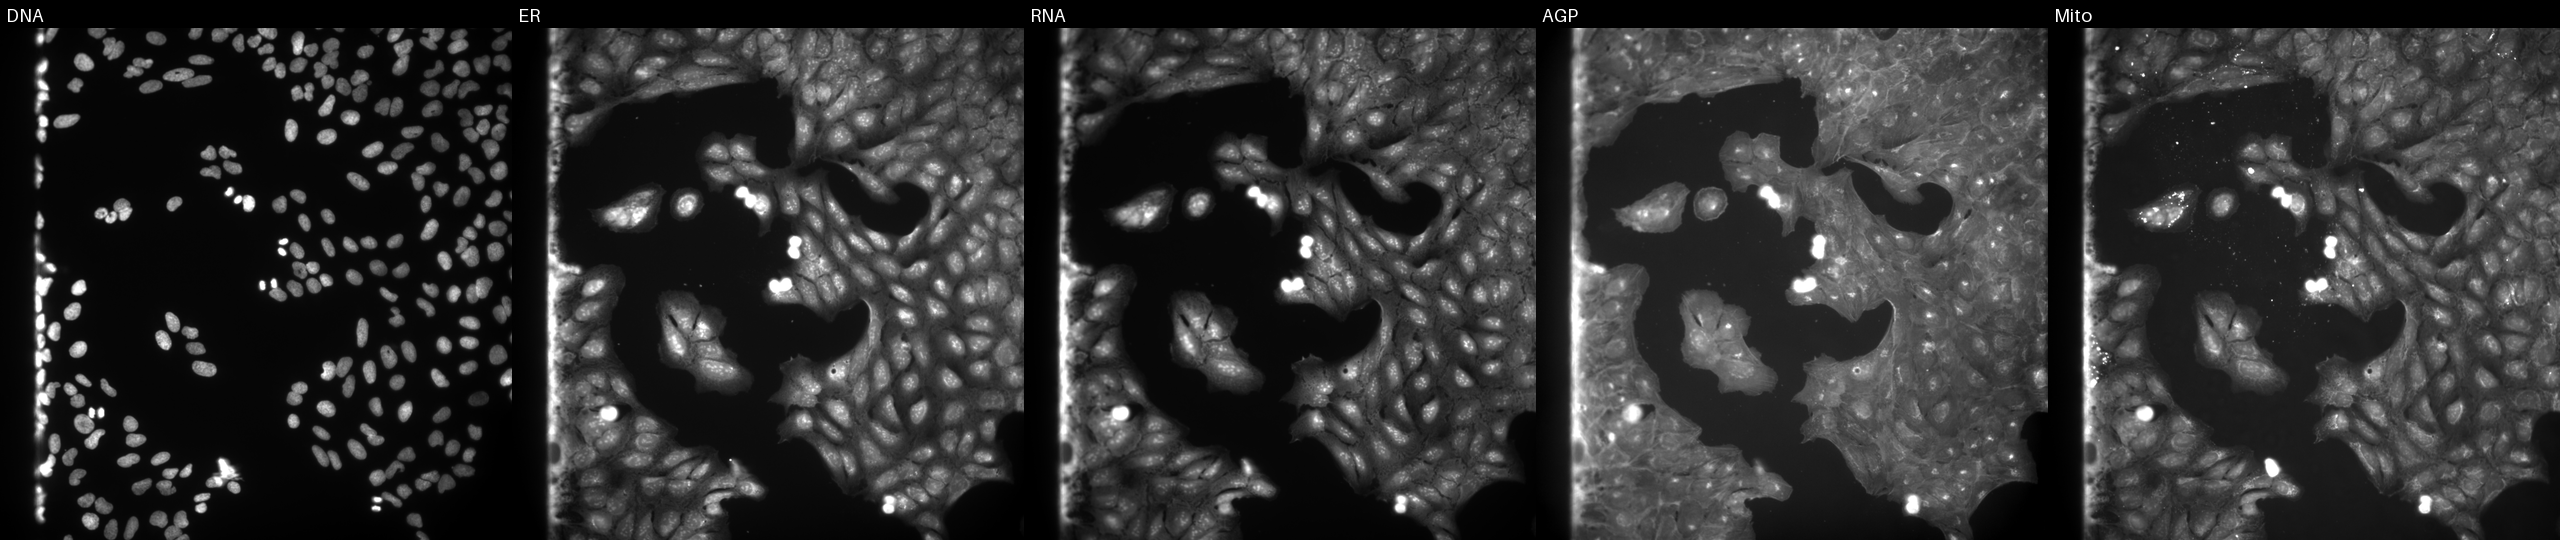
This image strip shows the five Cell Painting channels for a single field of U2OS cells perturbed with a small-molecule compound (InChIKey JHWDXXKDLRFZCK-UHFFFAOYSA-N) [SMILES: CC(=O)NS(=O)(=O)c1ccc(NC(=O)CCC(=O)Oc2ccc(C)cc2)cc1]. The five panels, left to right, show DNA (nuclei); ER (endoplasmic reticulum); RNA (nucleoli and cytoplasmic RNA); AGP (actin cytoskeleton, Golgi, and plasma membrane); Mito (mitochondria).